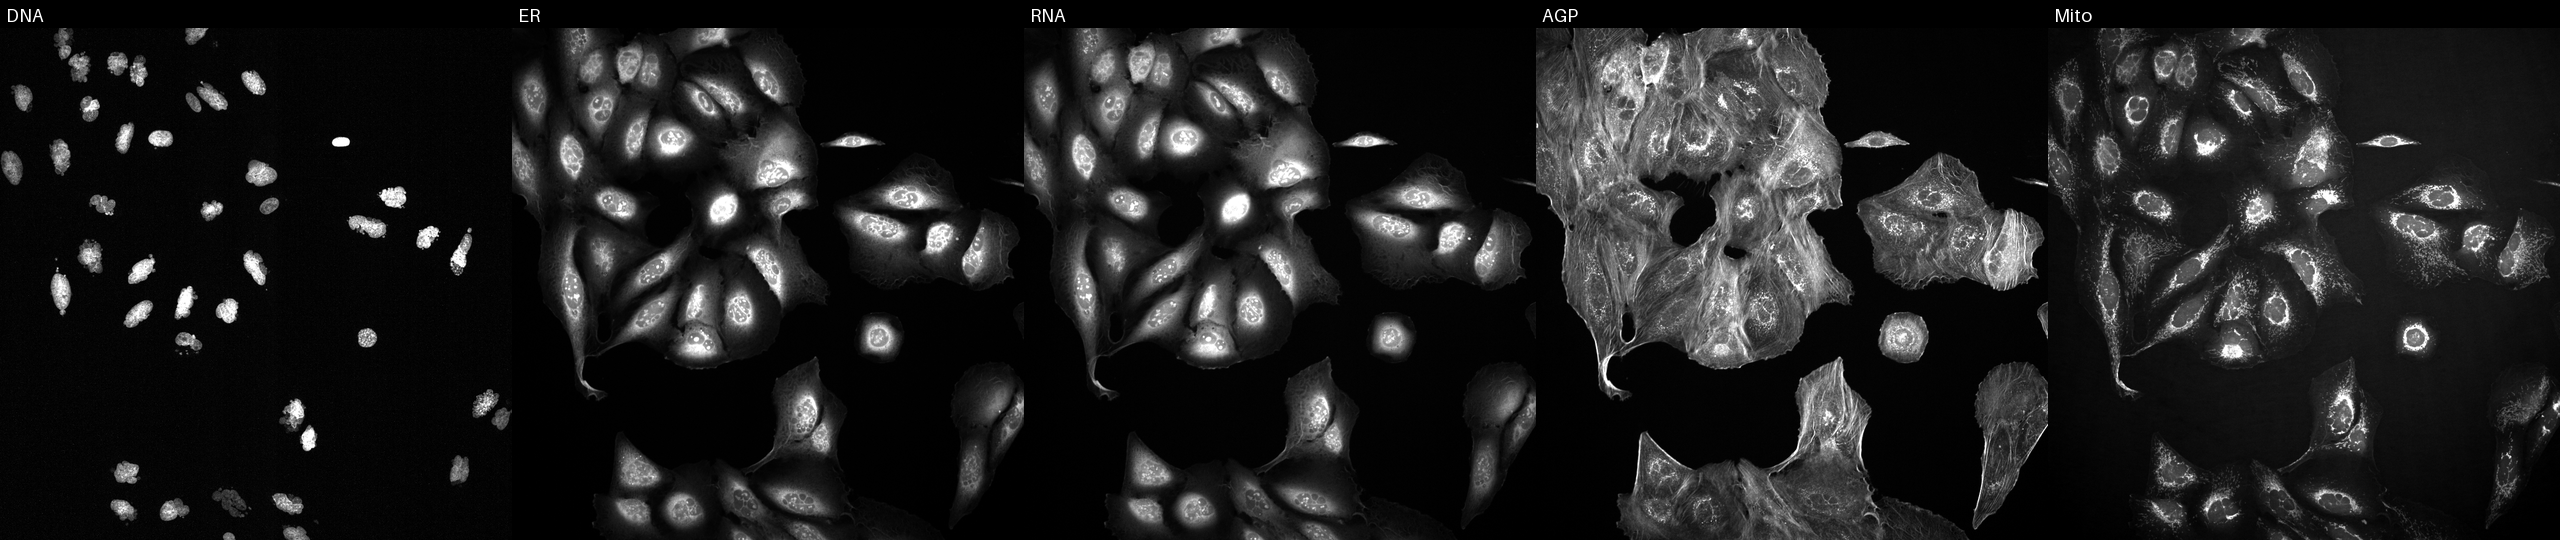
From left to right: Hoechst 33342, concanavalin A, SYTO 14, phalloidin and WGA, MitoTracker. U2OS osteosarcoma cells exposed to the positive-control compound AMG900 (JUMP id JCP2022_037716). Cell Painting assay, JUMP-CP dataset. Source 2, plate 1053601763, well J01.